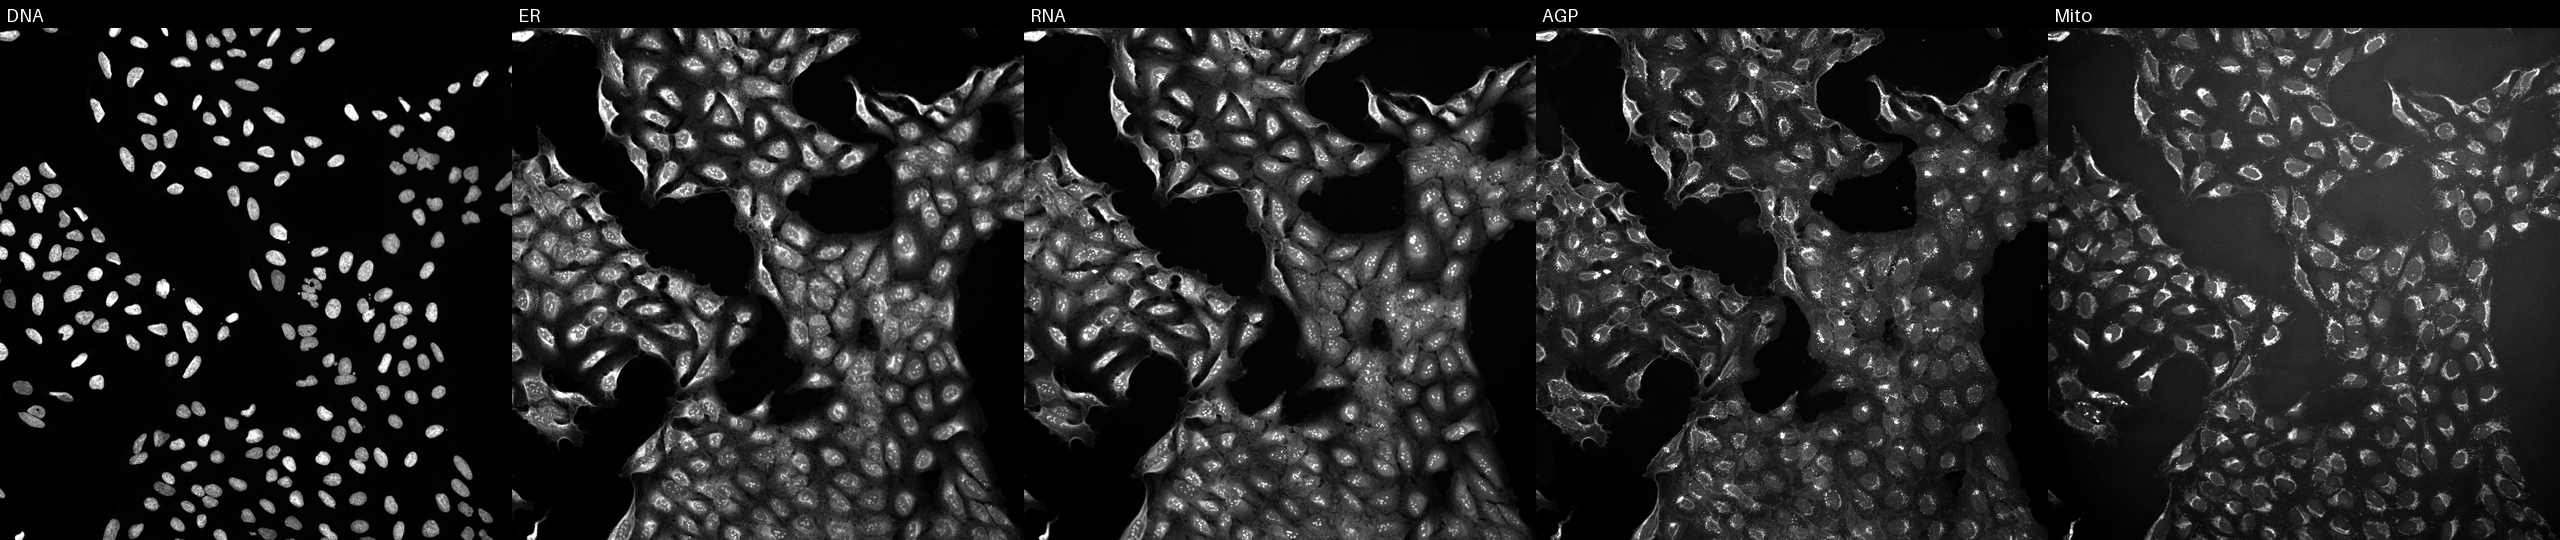
U2OS cells, Cell Painting assay, exposed to the positive-control compound quinidine. From left to right: DNA, ER, RNA, AGP, and Mito. Each panel is percentile-stretched 16-bit fluorescence.